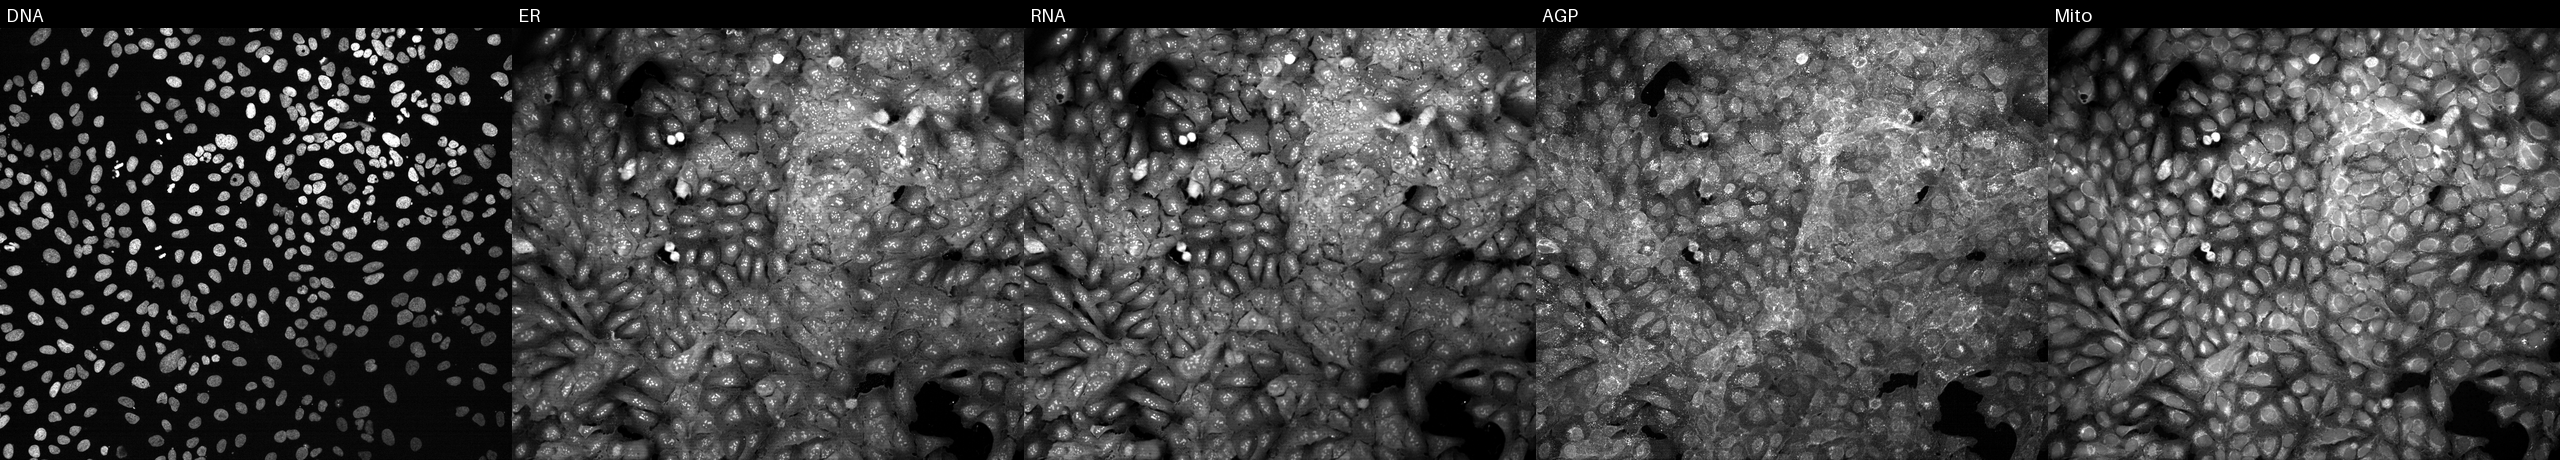
High-content fluorescence microscopy (Cell Painting). Cell line: U2OS. Perturbation: with PPT1 knocked out by CRISPR (JUMP id JCP2022_805479). Channels (left→right): Hoechst 33342, concanavalin A, SYTO 14, phalloidin and WGA, MitoTracker. Source 13, plate CP-CC9-R1-02, well L15.